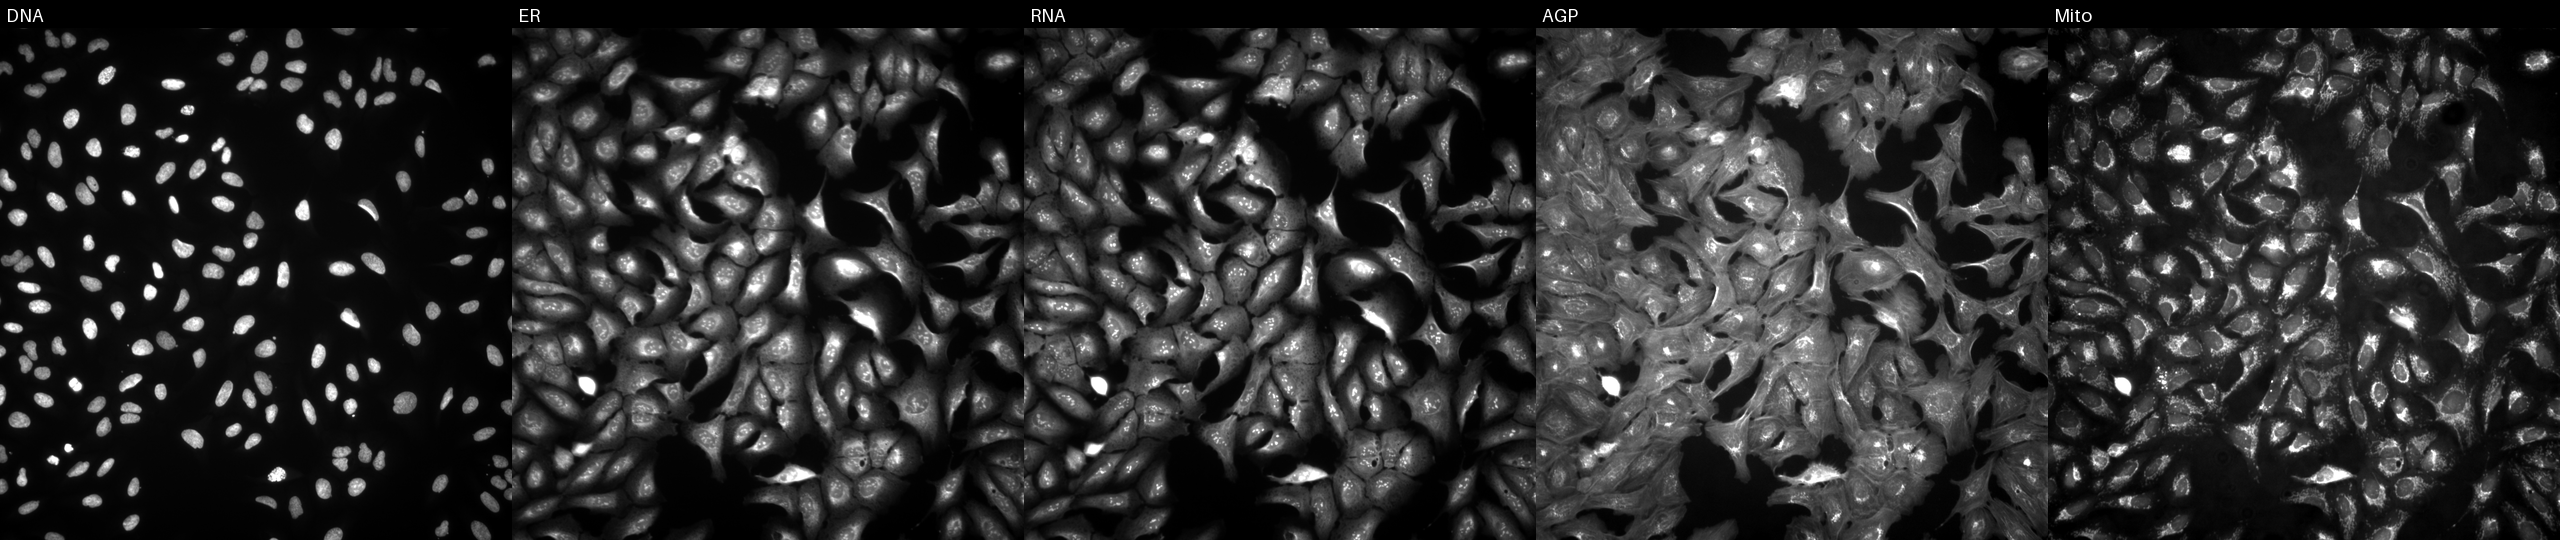
High-content fluorescence microscopy (Cell Painting). Cell line: U2OS. Perturbation: with TCP10L overexpressed (ORF) (JUMP id JCP2022_908940). From left to right: DNA, ER, RNA, AGP, and Mito.